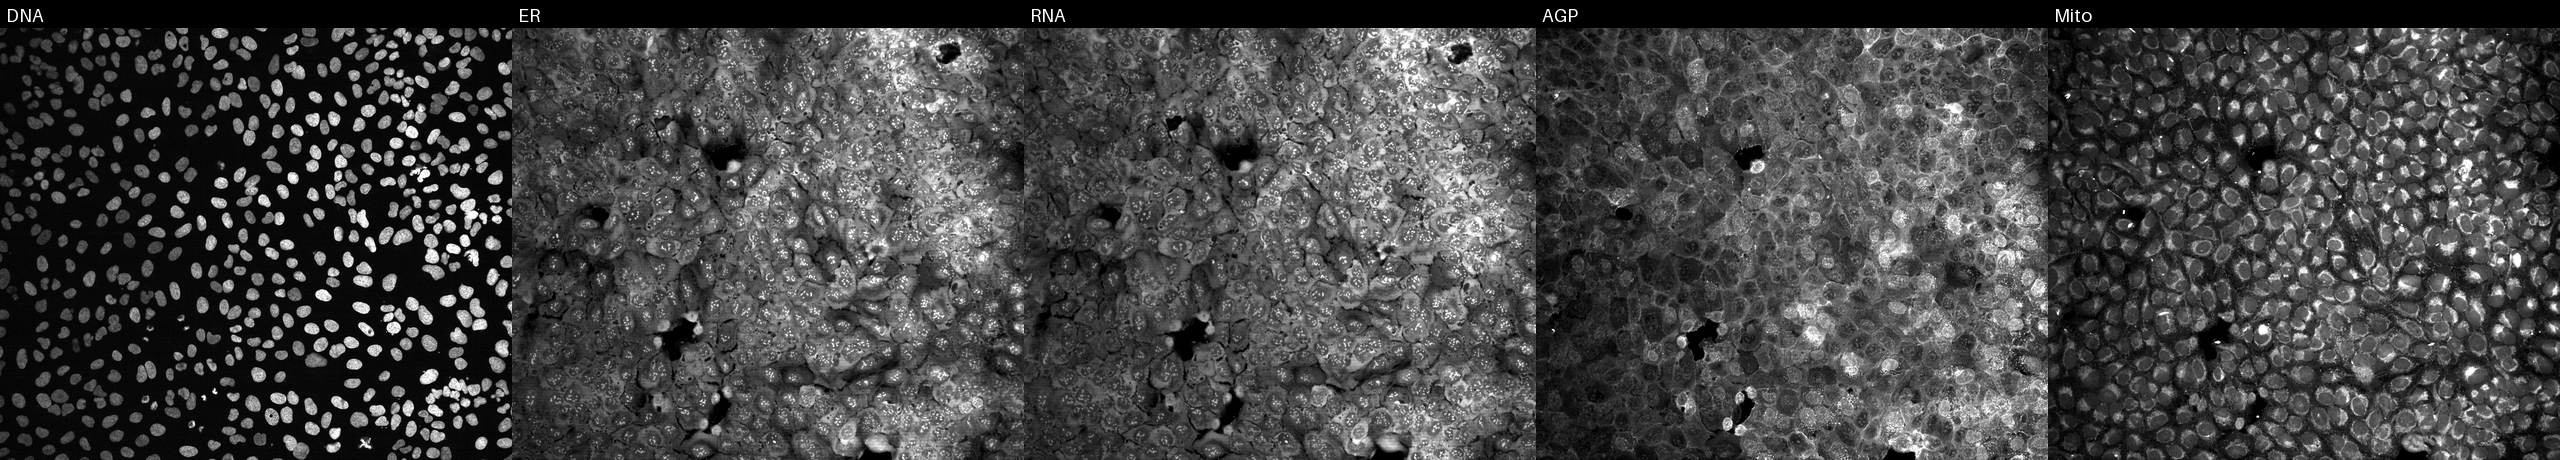
U2OS cells, Cell Painting assay, exposed to the positive-control compound aloxistatin. From left to right: Hoechst 33342, concanavalin A, SYTO 14, phalloidin and WGA, MitoTracker. Each panel is percentile-stretched 16-bit fluorescence.